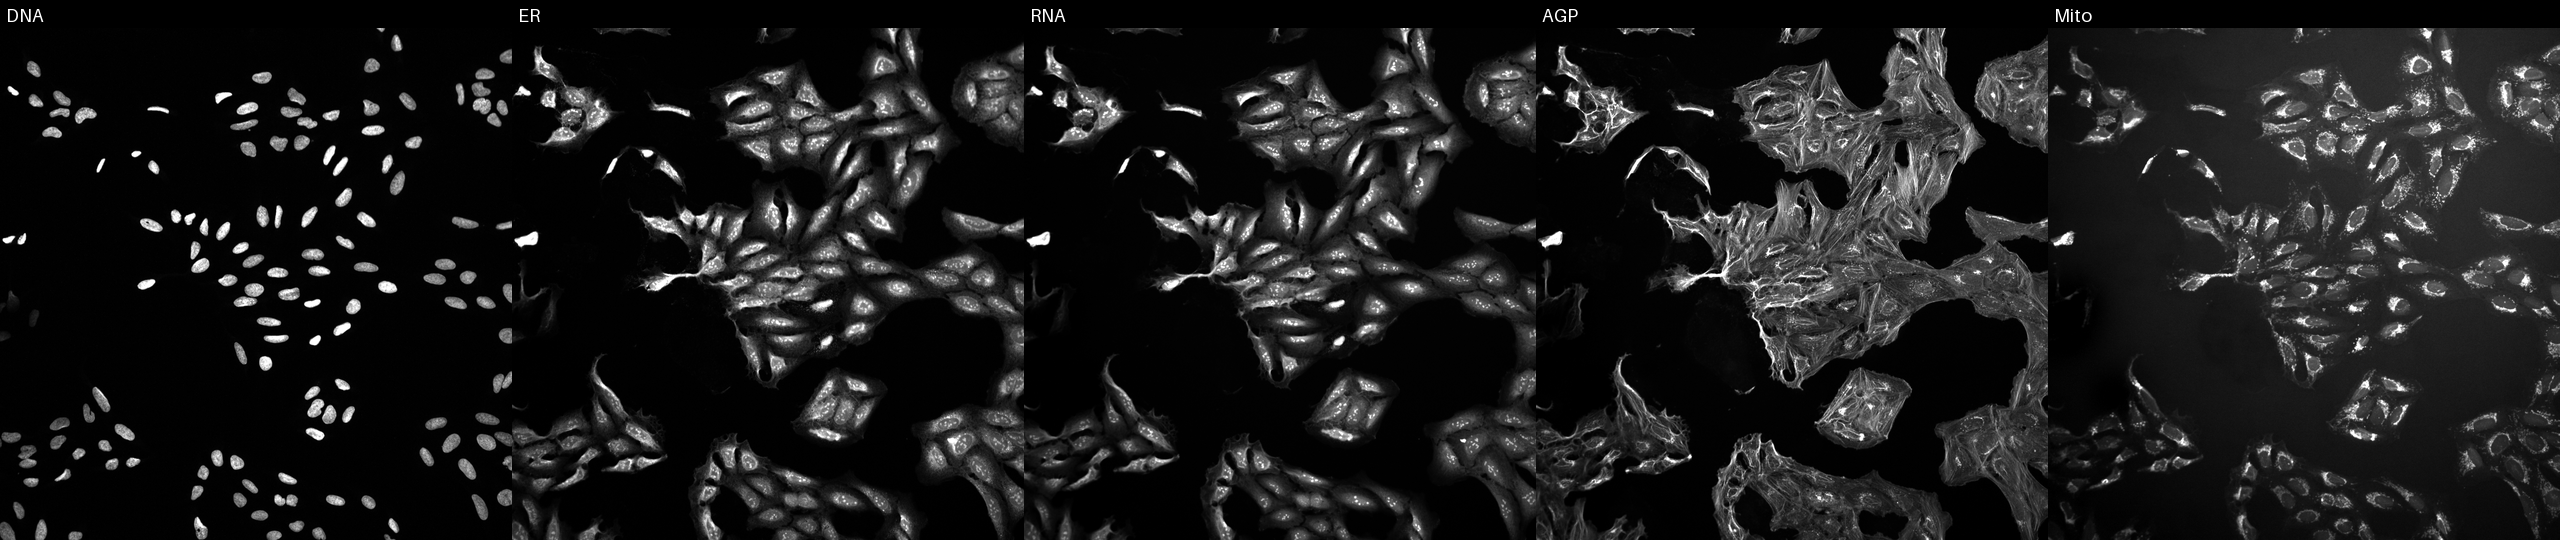
U2OS cells, Cell Painting assay, perturbed with a small-molecule compound (JUMP id JCP2022_033936). From left to right: Hoechst 33342, concanavalin A, SYTO 14, phalloidin and WGA, MitoTracker. Each panel is percentile-stretched 16-bit fluorescence.